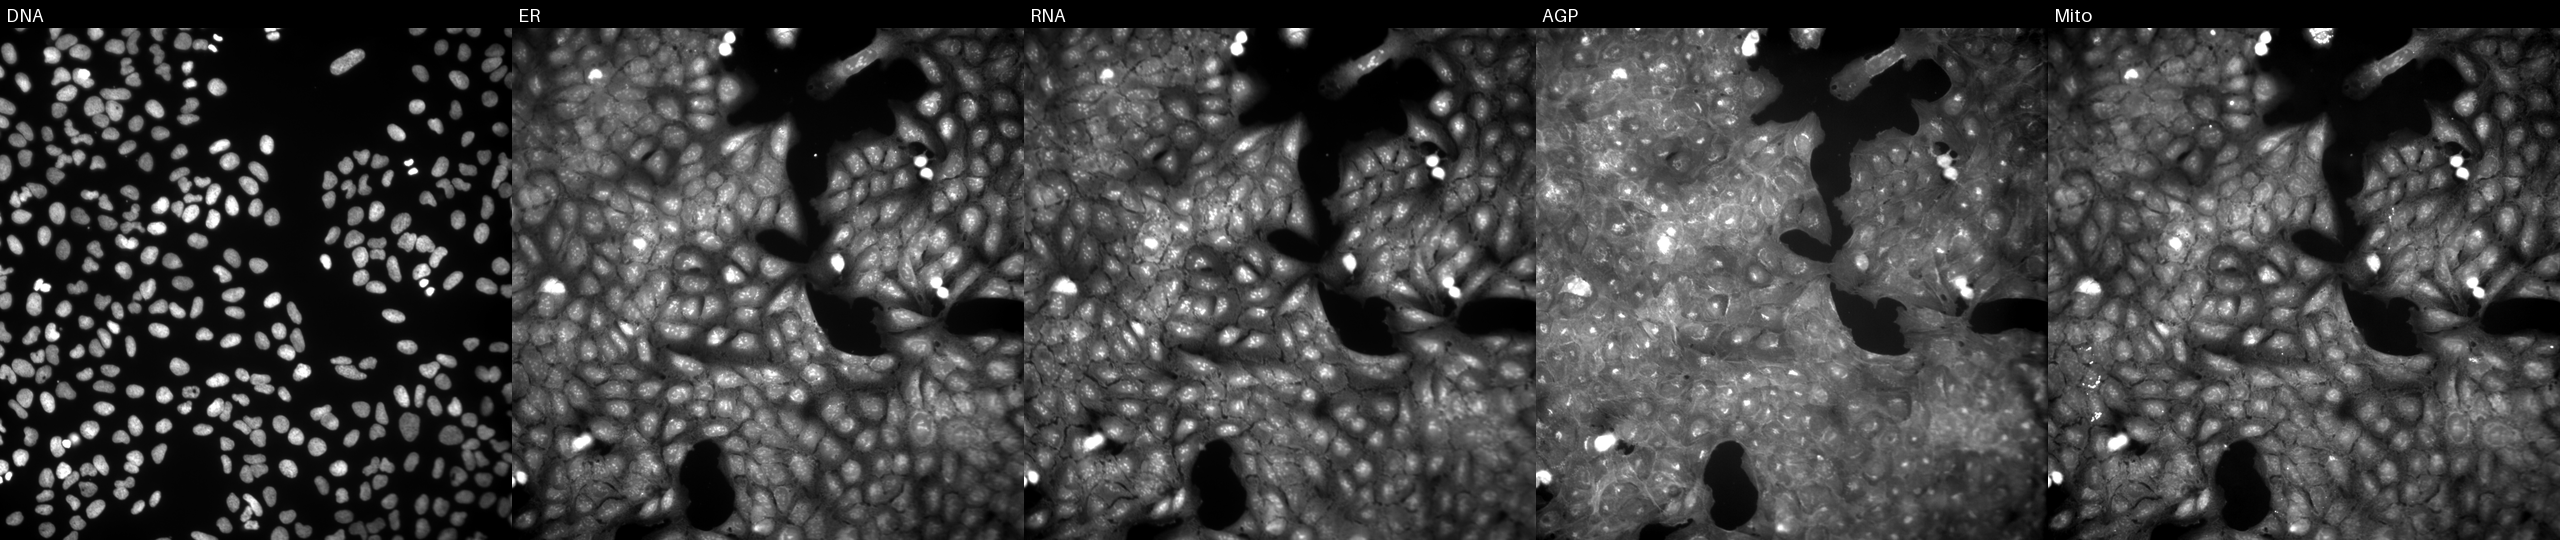
Five-channel Cell Painting image of U2OS cells exposed to a small-molecule compound (InChIKey QGQXUJOCMIBDOI-UHFFFAOYSA-N) (JUMP id JCP2022_073319). The five panels, left to right, show DNA (nuclei); ER (endoplasmic reticulum); RNA (nucleoli and cytoplasmic RNA); AGP (actin cytoskeleton, Golgi, and plasma membrane); Mito (mitochondria). Source 9, plate GR00003381, well X42.